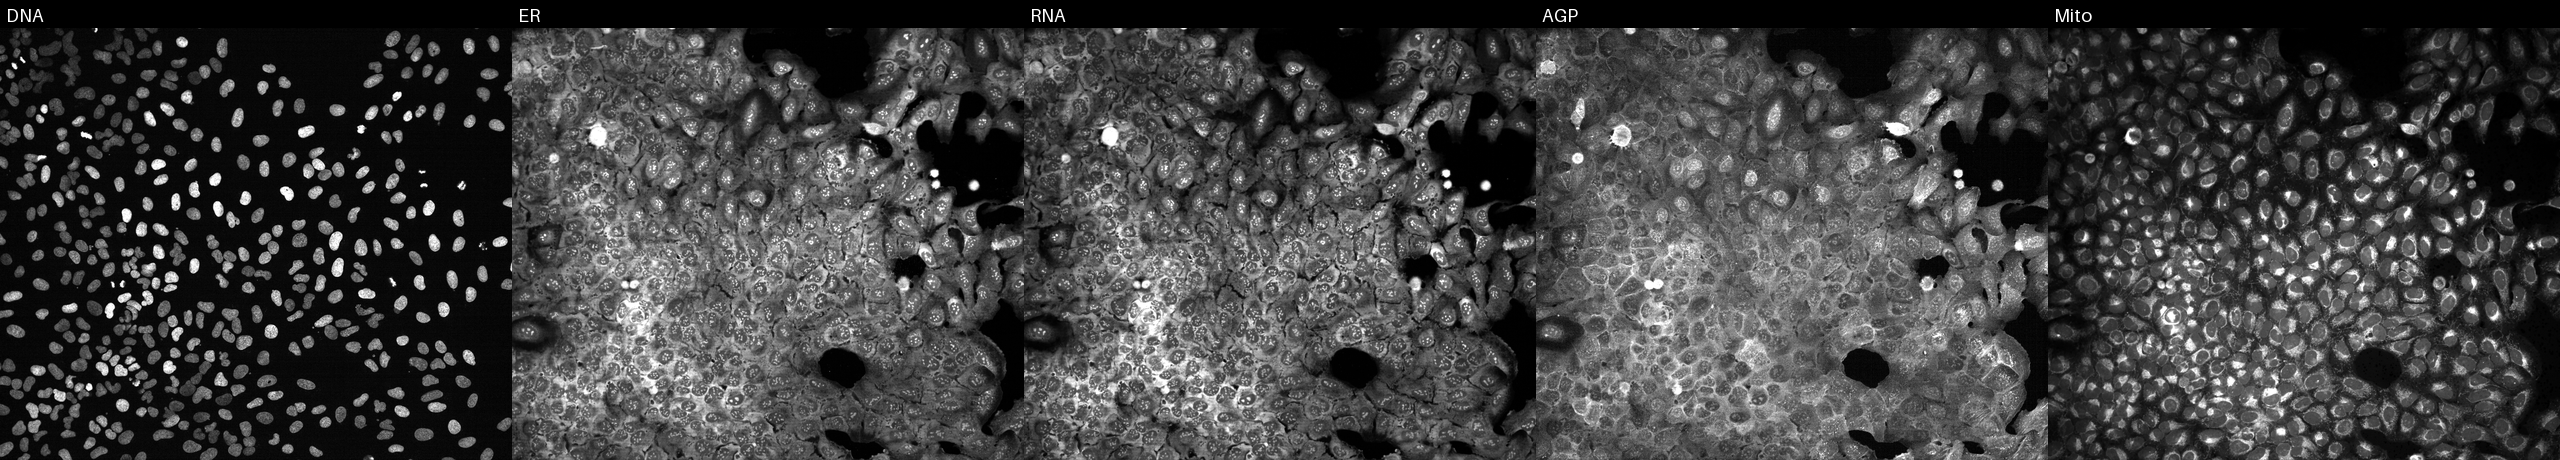
Five-channel Cell Painting image of U2OS cells following CRISPR knockout of SLC25A25 (JUMP id JCP2022_806453). The five panels, left to right, show DNA, ER, RNA, AGP, and Mito.